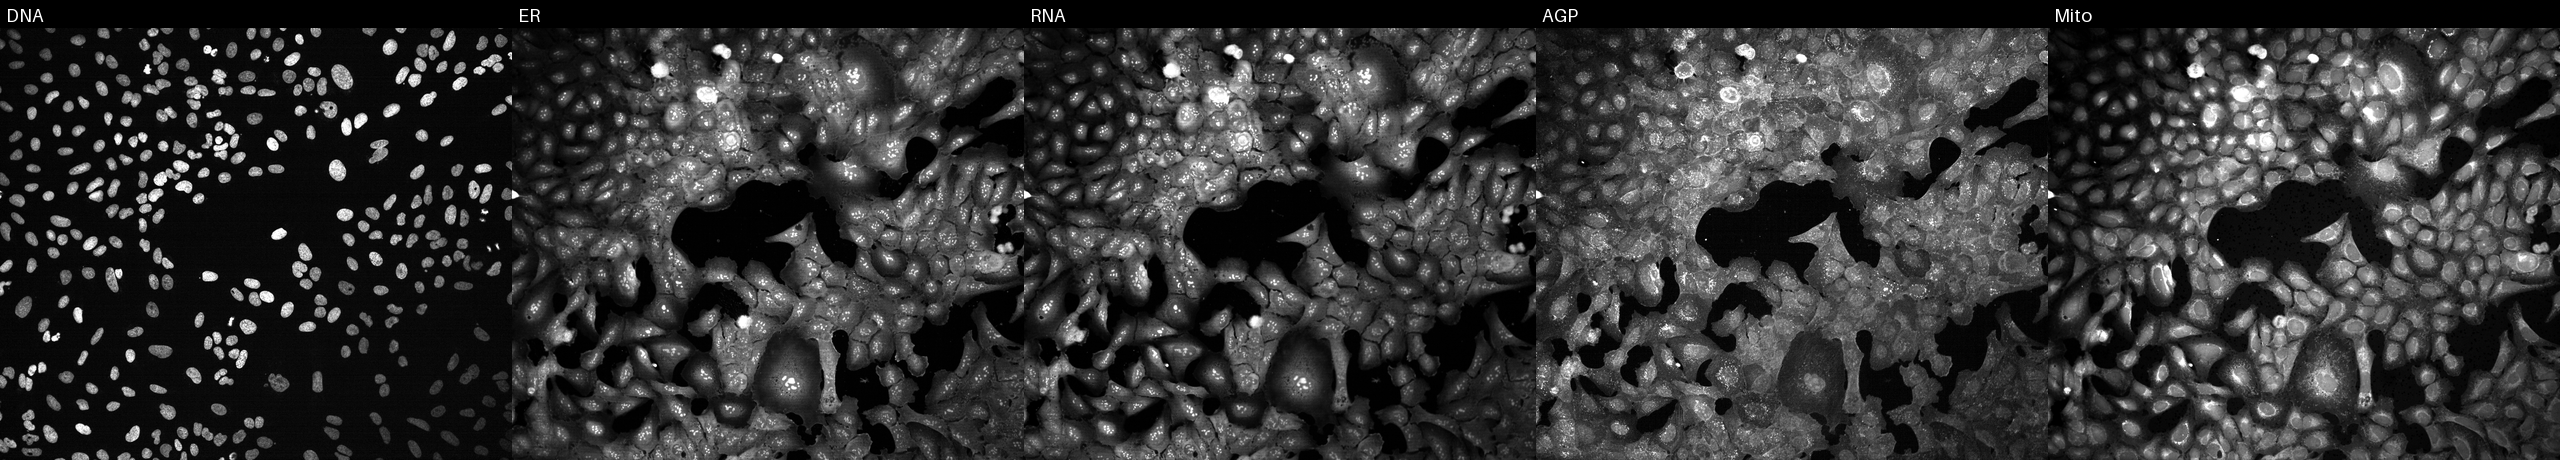
Five-channel Cell Painting image of U2OS cells CRISPR-edited to disrupt NOS3 (JUMP id JCP2022_804639). Panels show, left to right, Hoechst 33342, concanavalin A, SYTO 14, phalloidin and WGA, MitoTracker. Source 13, plate CP-CC9-R1-02, well N18.